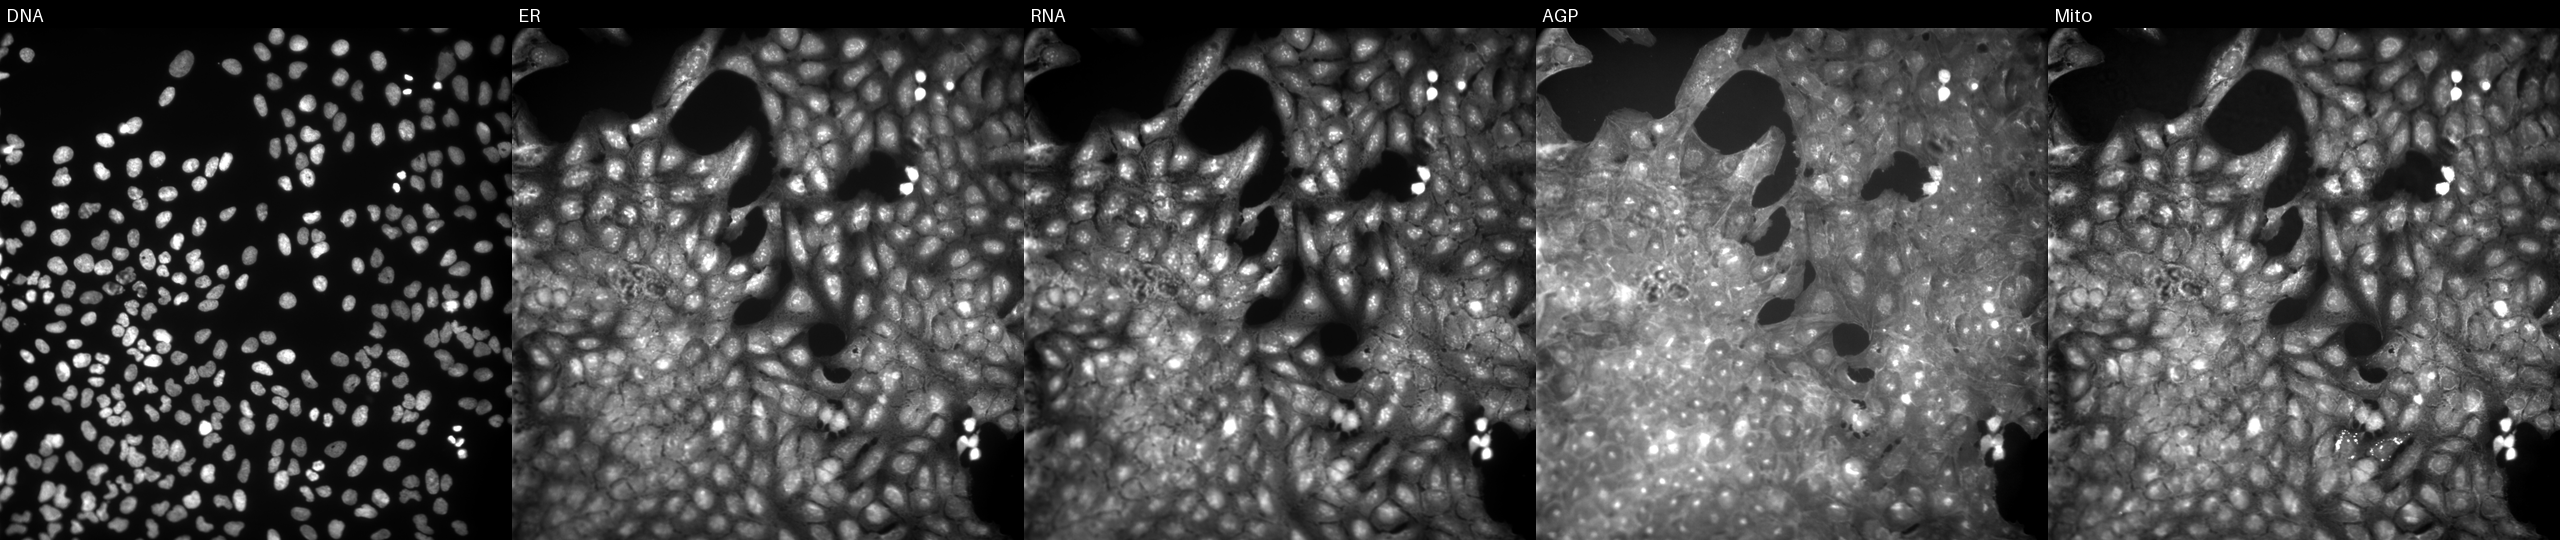
Five-channel Cell Painting image of U2OS cells perturbed with a small-molecule compound (InChIKey RVBIHRGXDKNPKO-UHFFFAOYSA-N). Channels (left→right): DNA, ER, RNA, AGP, and Mito. Source 9, plate GR00003382, well AD08.